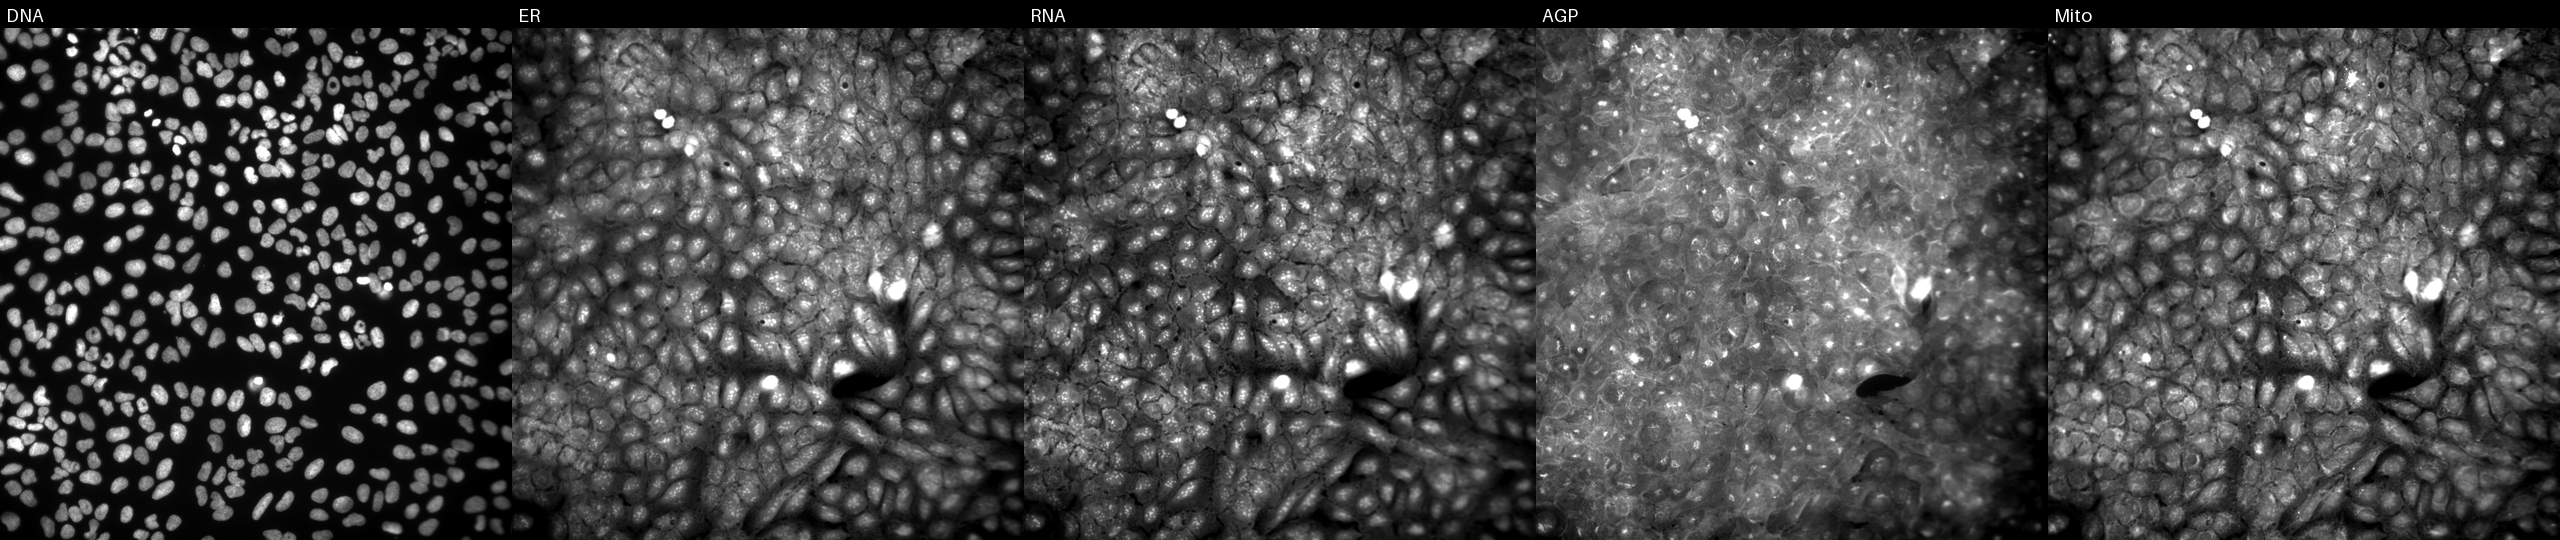
Five-channel Cell Painting image of U2OS cells perturbed with a small-molecule compound (InChIKey SXHHQYKEDCRGGT-UHFFFAOYSA-N). Channels (left→right): Hoechst 33342, concanavalin A, SYTO 14, phalloidin and WGA, MitoTracker.